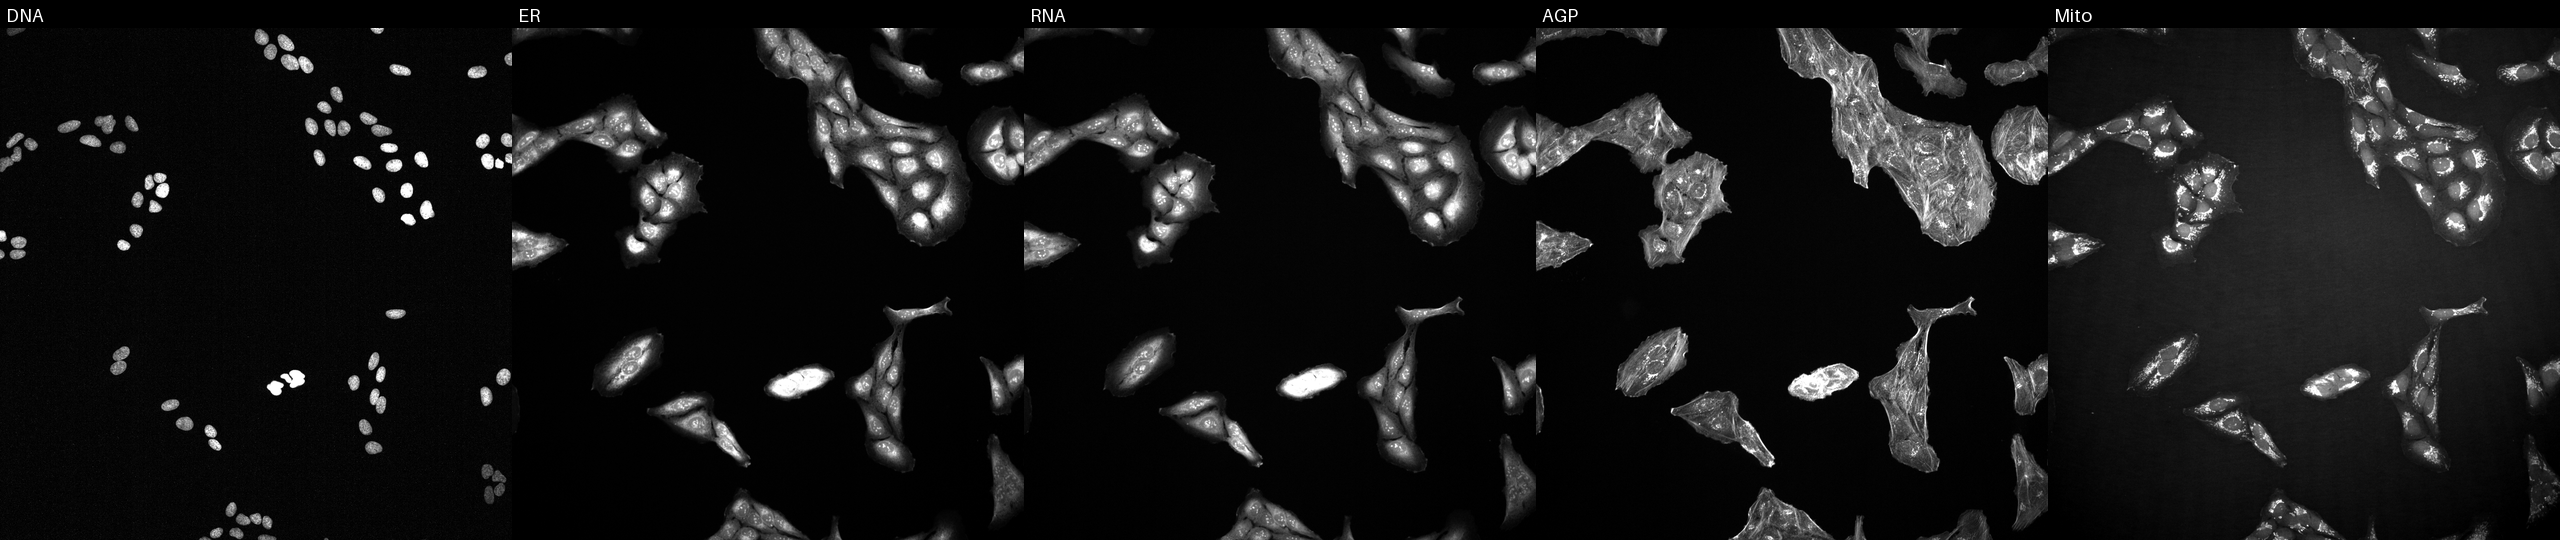
This image strip shows the five Cell Painting channels for a single field of U2OS cells perturbed with a small-molecule compound (InChIKey CDJNNOJINJAXPV-UHFFFAOYSA-N). Panels show, left to right, DNA, ER, RNA, AGP, and Mito.